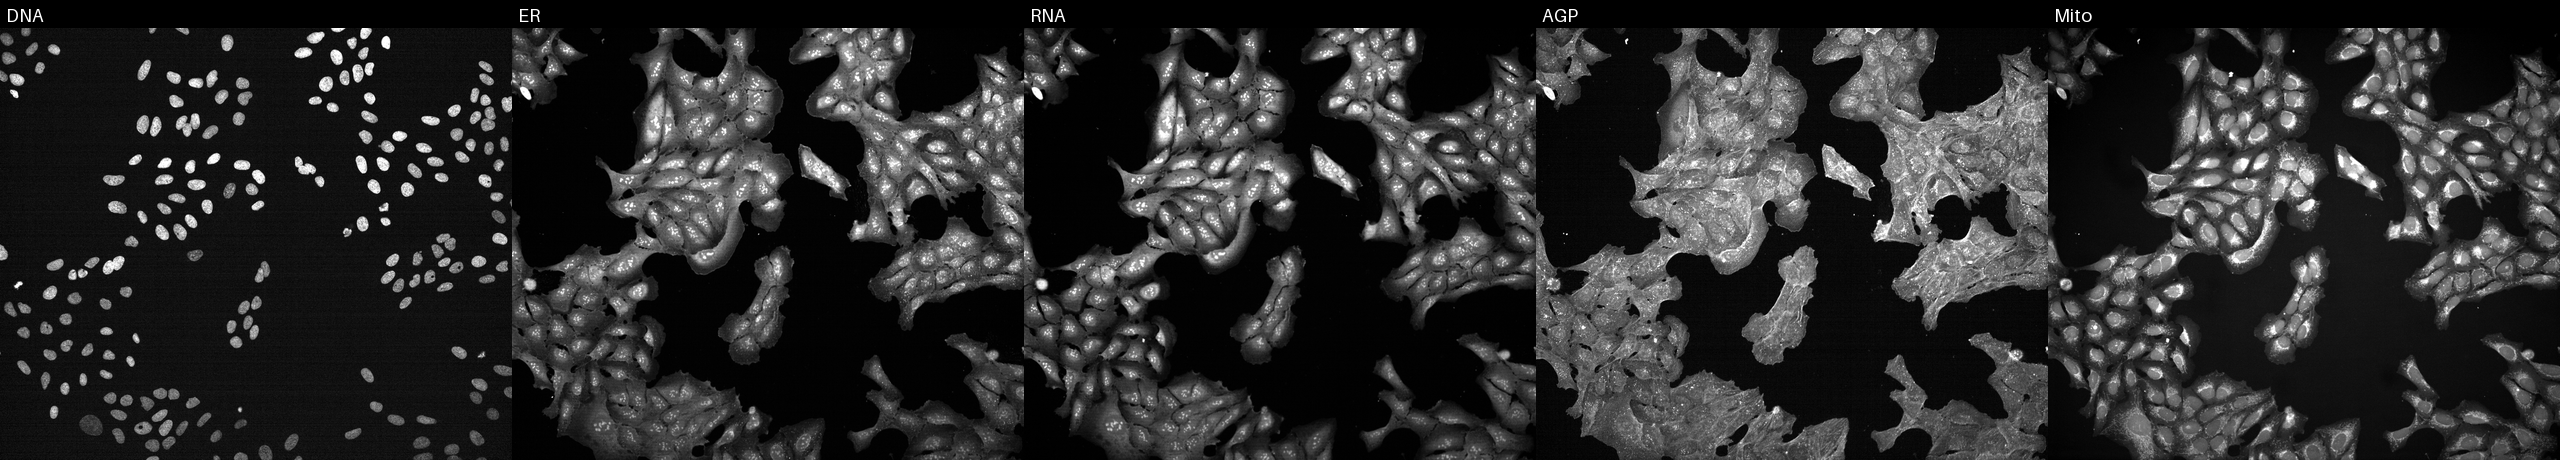
Panels show, left to right, Hoechst 33342, concanavalin A, SYTO 14, phalloidin and WGA, MitoTracker. U2OS osteosarcoma cells treated with a small-molecule compound (JUMP id JCP2022_039047). Cell Painting assay, JUMP-CP dataset.